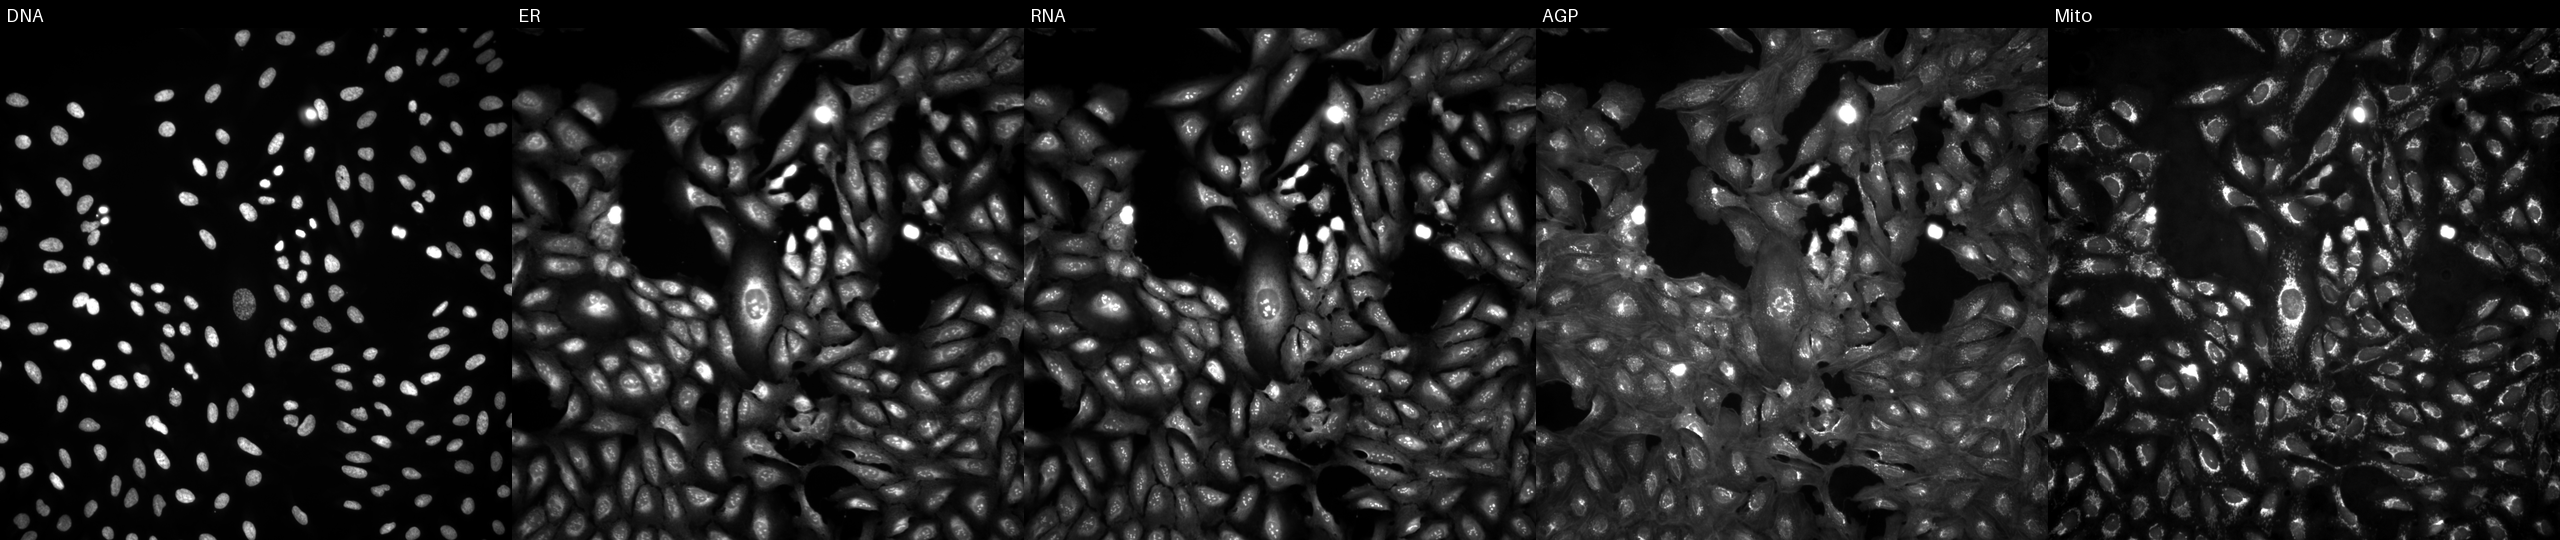
U2OS cells, Cell Painting assay, untreated (empty-well control). The five panels, left to right, show Hoechst 33342, concanavalin A, SYTO 14, phalloidin and WGA, MitoTracker. Each panel is percentile-stretched 16-bit fluorescence. Source 4, plate BR00124793, well K07.